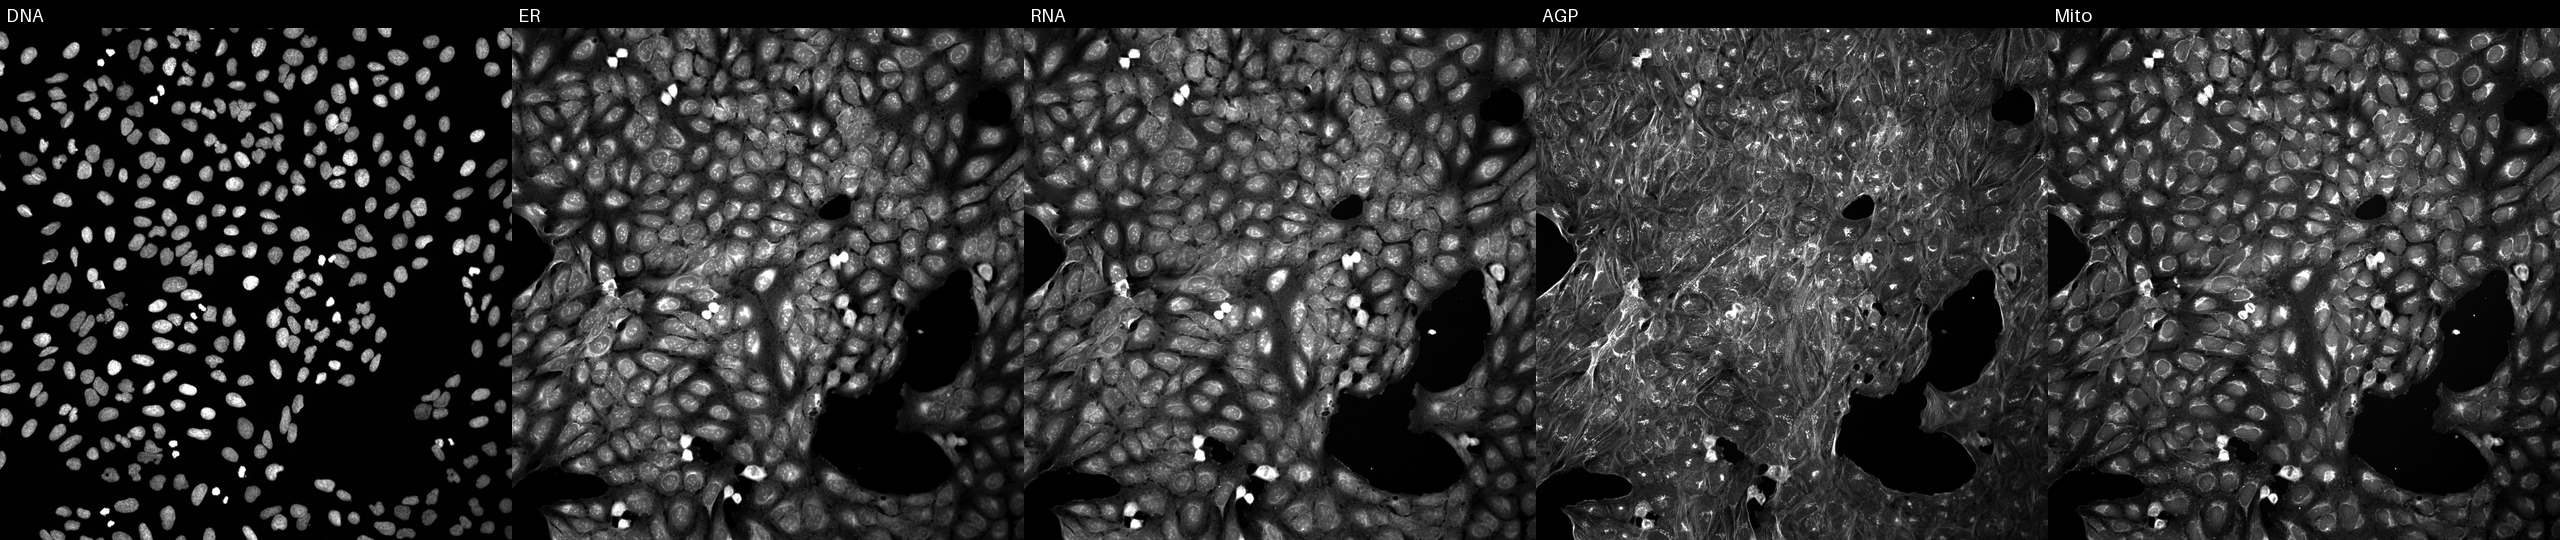
High-content fluorescence microscopy (Cell Painting). Cell line: U2OS. Perturbation: exposed to DMSO alone as a negative control. Channels (left→right): Hoechst 33342, concanavalin A, SYTO 14, phalloidin and WGA, MitoTracker. Source 5, plate APTJUM105, well G23.